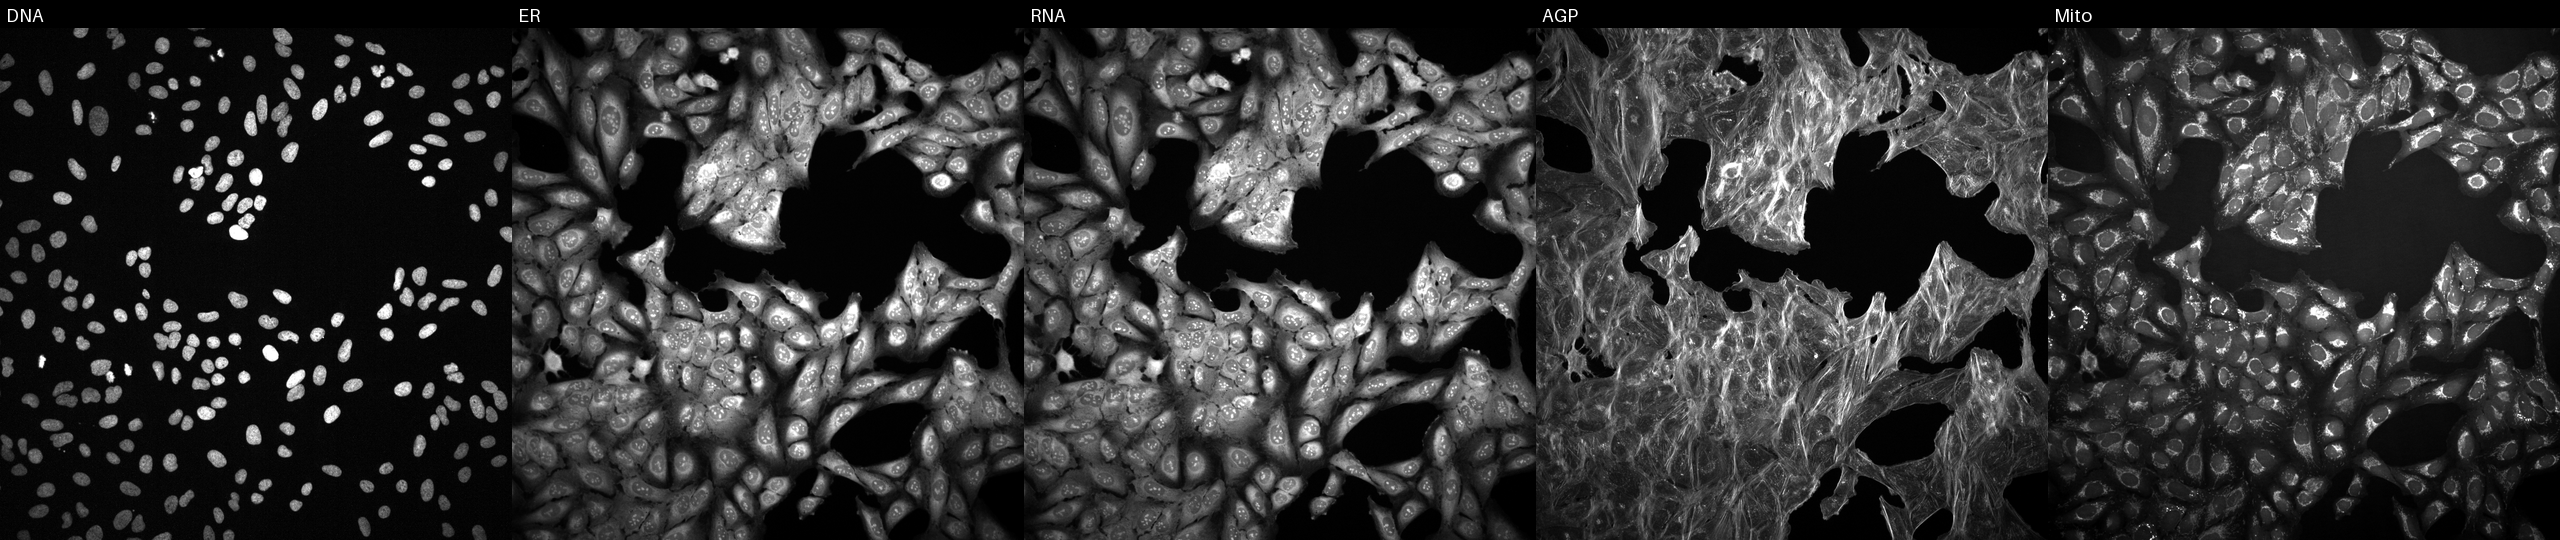
High-content fluorescence microscopy (Cell Painting). Cell line: U2OS. Perturbation: treated with a small-molecule compound (InChIKey ZESFDAKNYJQYKO-UHFFFAOYSA-N). From left to right: Hoechst 33342, concanavalin A, SYTO 14, phalloidin and WGA, MitoTracker. Source 2, plate 1053597936, well P15.